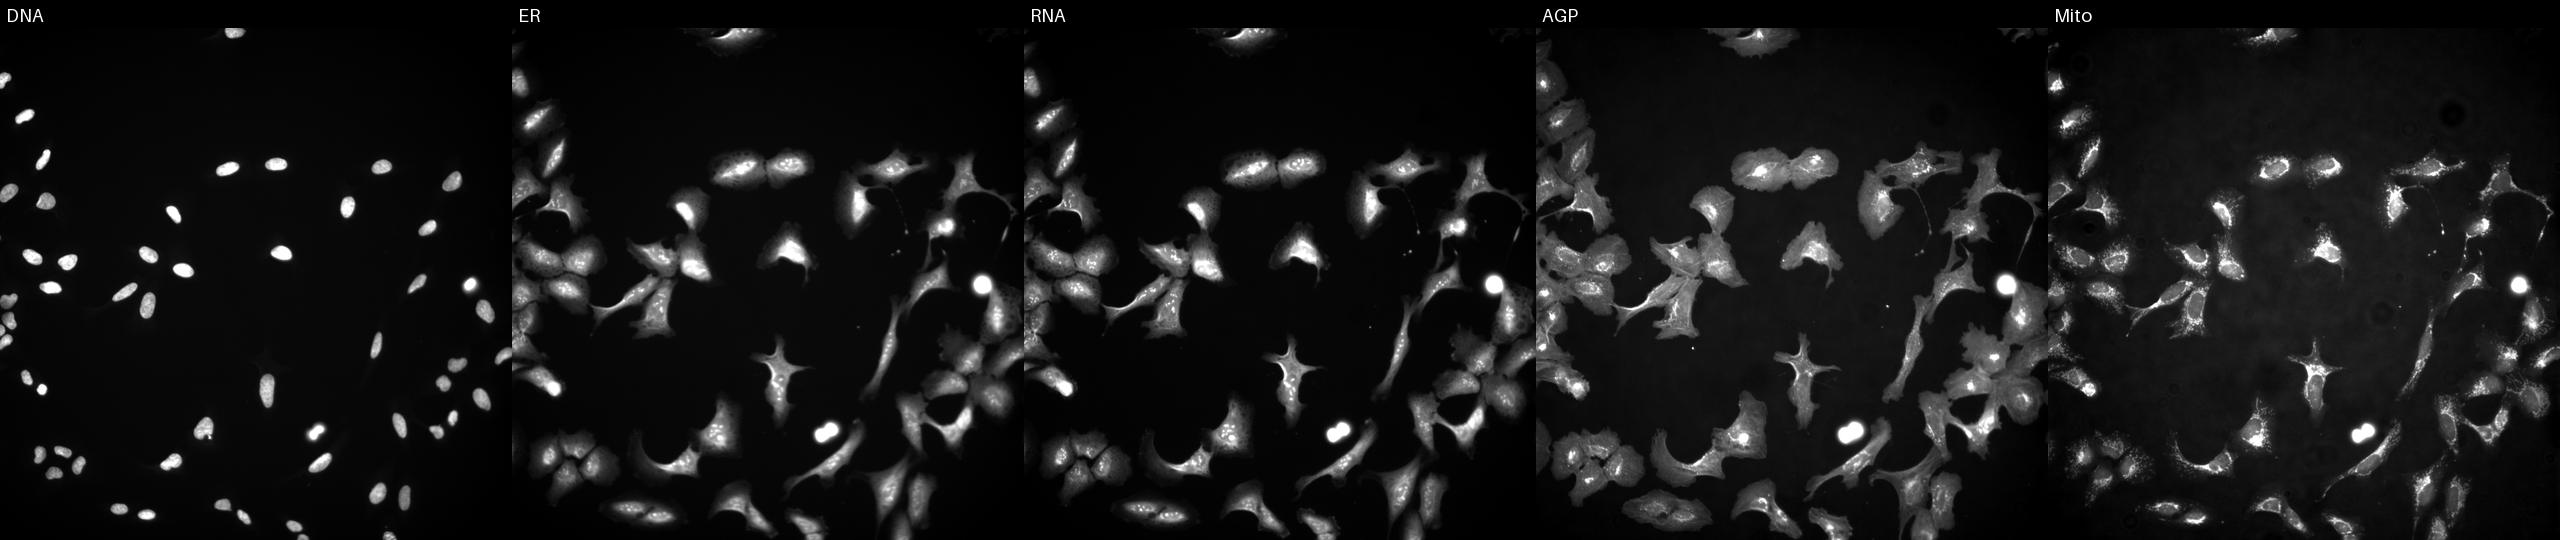
From left to right: DNA (nuclei); ER (endoplasmic reticulum); RNA (nucleoli and cytoplasmic RNA); AGP (actin cytoskeleton, Golgi, and plasma membrane); Mito (mitochondria). U2OS osteosarcoma cells transduced with an ORF construct for RCC1. Cell Painting assay, JUMP-CP dataset.